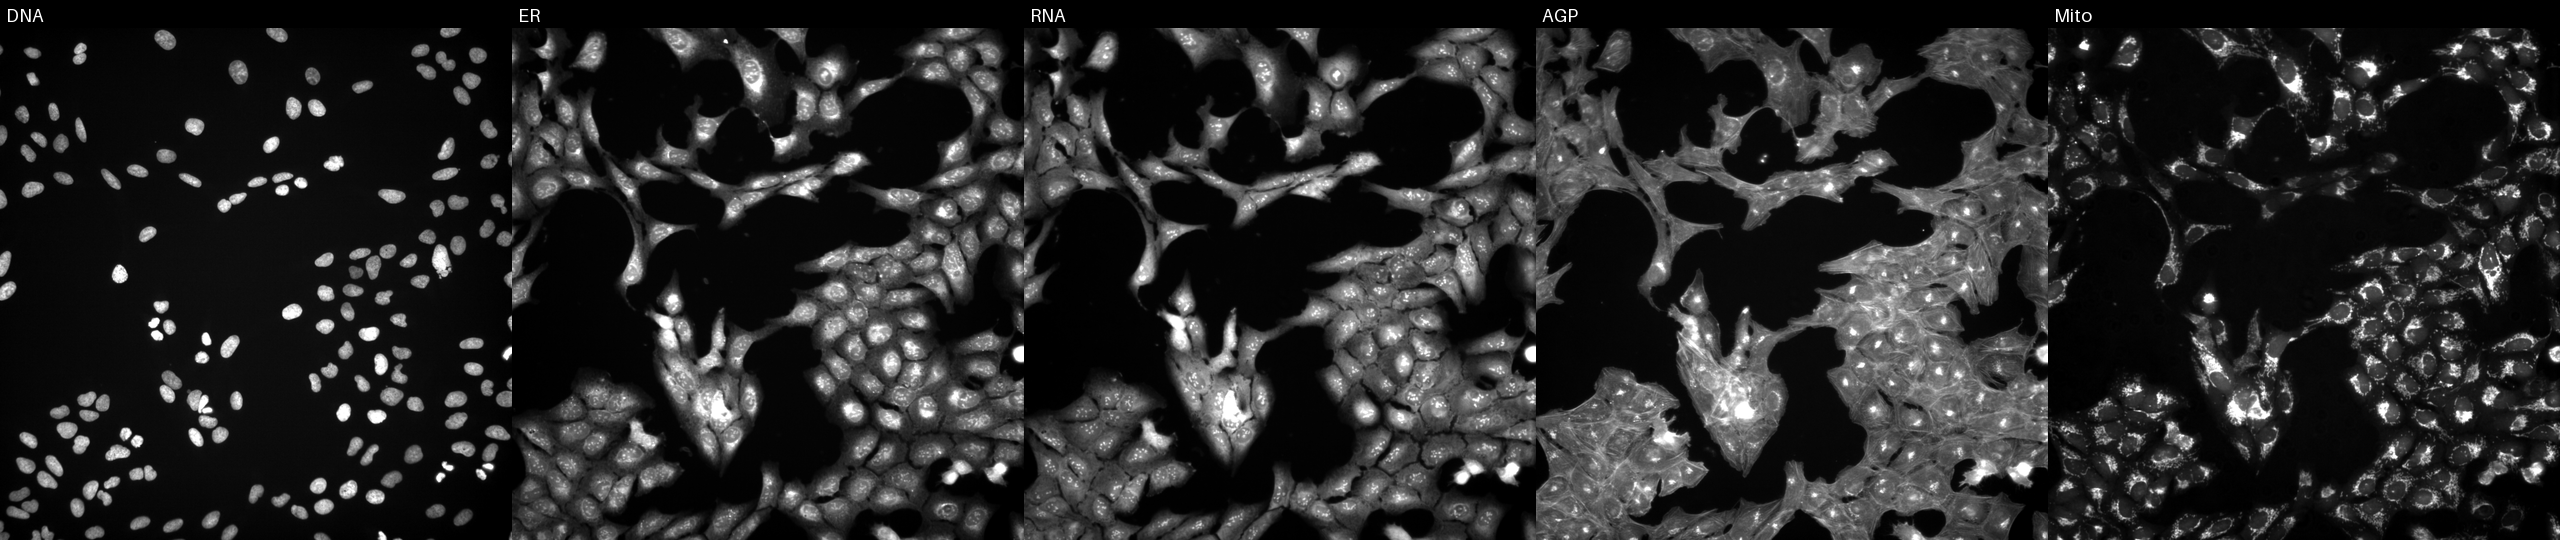
The five panels, left to right, show DNA (nuclei); ER (endoplasmic reticulum); RNA (nucleoli and cytoplasmic RNA); AGP (actin cytoskeleton, Golgi, and plasma membrane); Mito (mitochondria). U2OS osteosarcoma cells exposed to a small-molecule compound [SMILES: CCCCCCCCCCCCCCCCOc1nc2ccc(C)cc2c(=O)o1] (JUMP id JCP2022_056730). Cell Painting assay, JUMP-CP dataset. Source 3, plate JCPQC051, well G11.